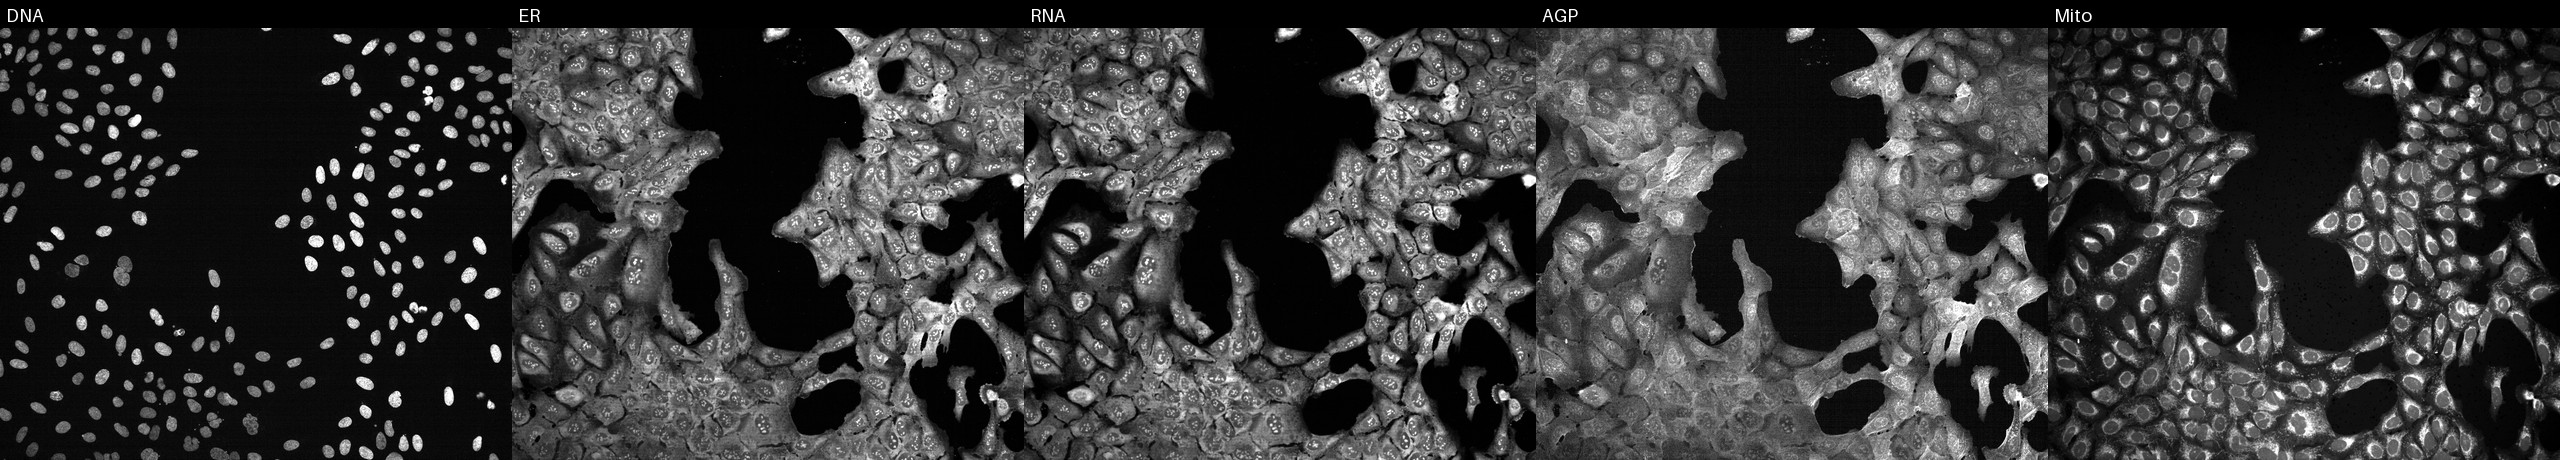
High-content fluorescence microscopy (Cell Painting). Cell line: U2OS. Perturbation: with A4GNT knocked out by CRISPR (JUMP id JCP2022_800006). The five panels, left to right, show DNA (nuclei); ER (endoplasmic reticulum); RNA (nucleoli and cytoplasmic RNA); AGP (actin cytoskeleton, Golgi, and plasma membrane); Mito (mitochondria). Source 13, plate CP-CC9-R2-02, well P07.